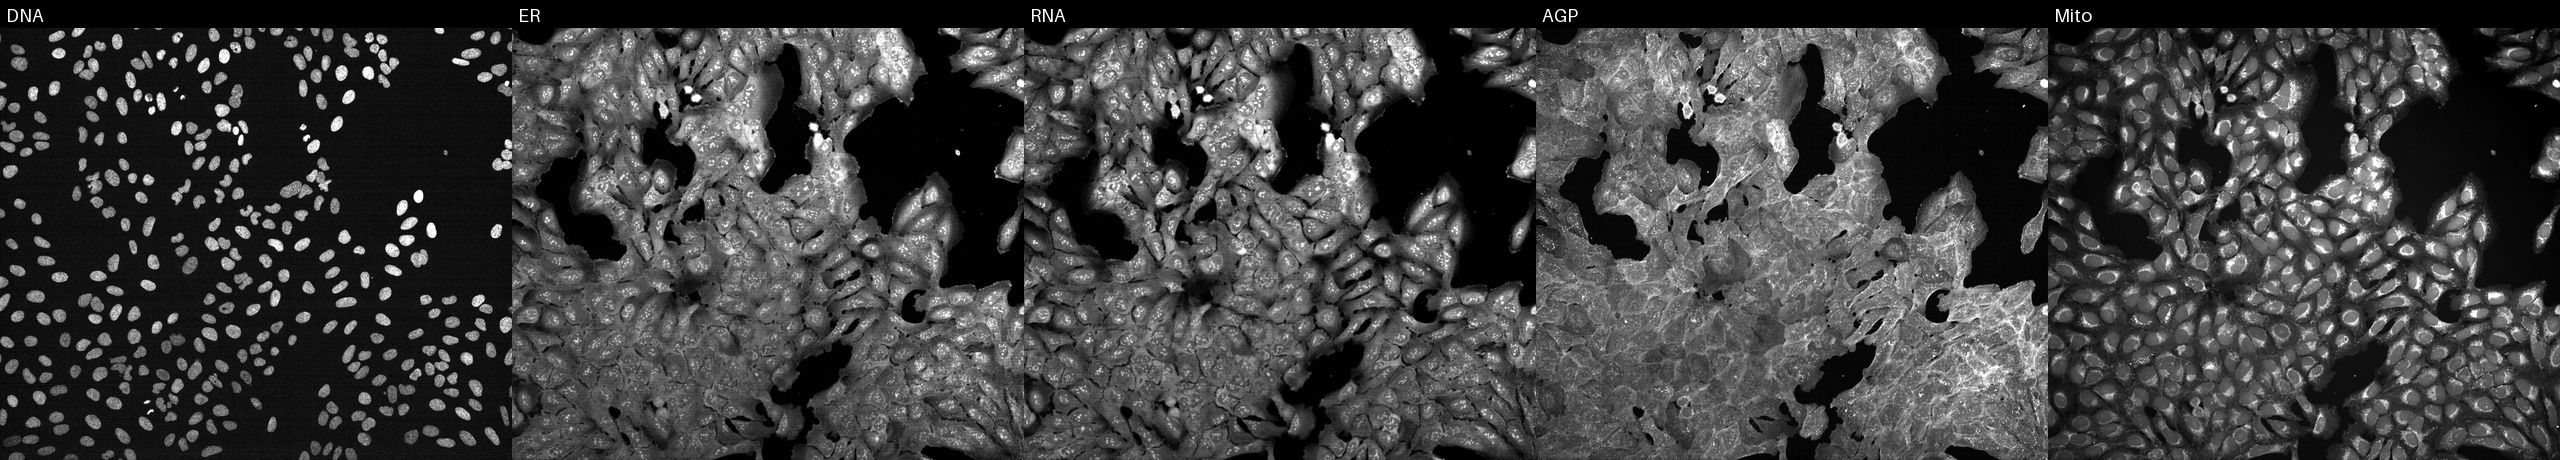
U2OS cells, Cell Painting assay, treated with a small-molecule compound (InChIKey LENZDBCJOHFCAS-UHFFFAOYSA-N). The five panels, left to right, show DNA, ER, RNA, AGP, and Mito. Each panel is percentile-stretched 16-bit fluorescence.